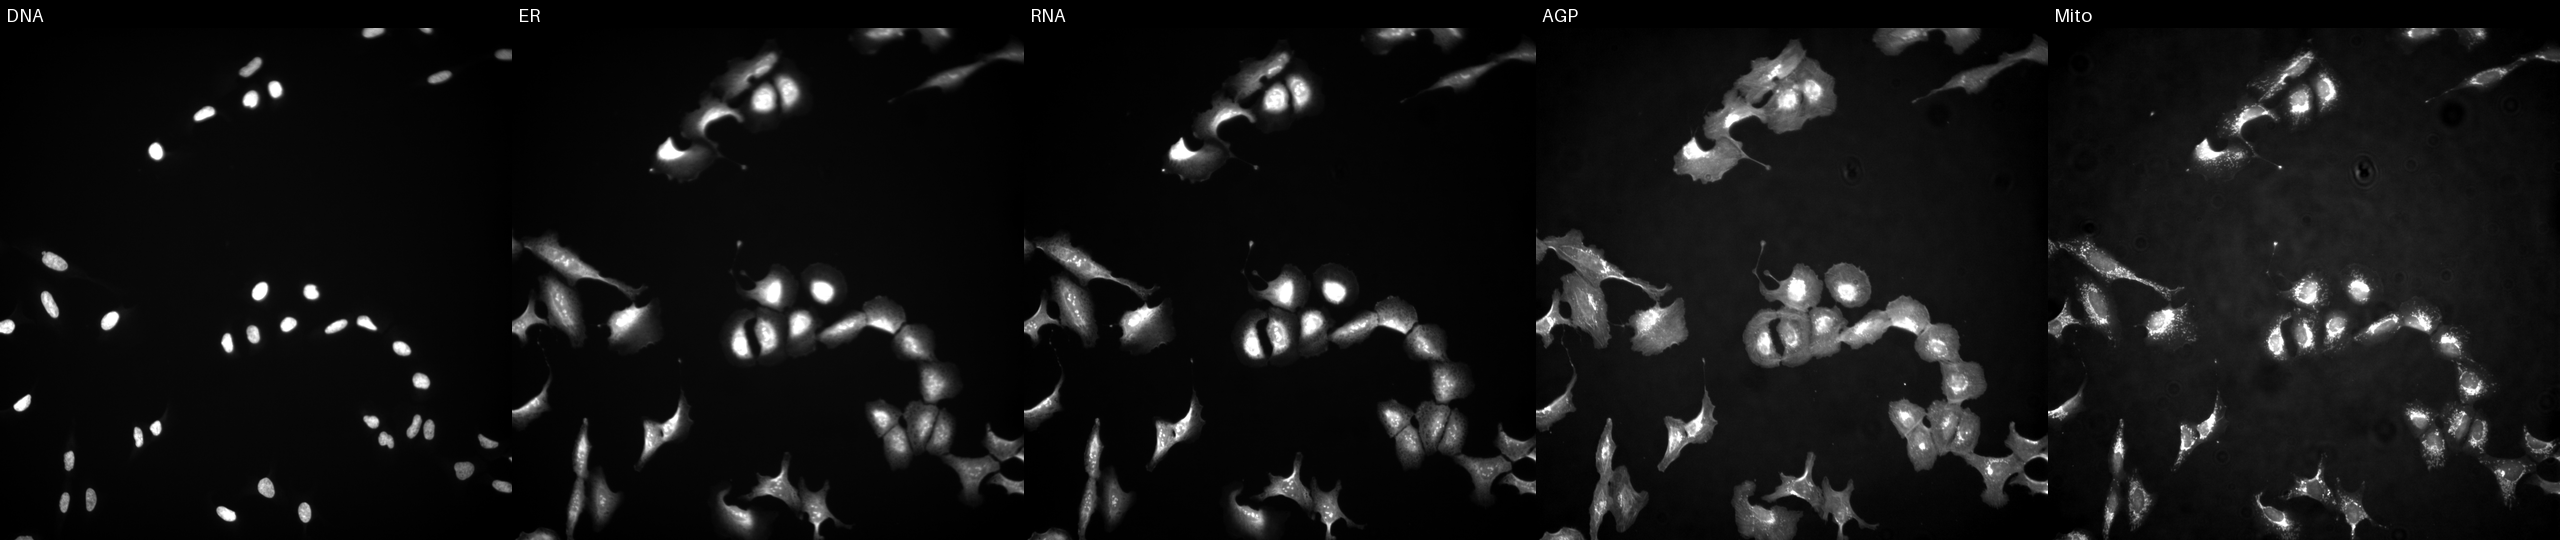
High-content fluorescence microscopy (Cell Painting). Cell line: U2OS. Perturbation: overexpressing SPDEF via ORF transduction. Channels (left→right): DNA, ER, RNA, AGP, and Mito.